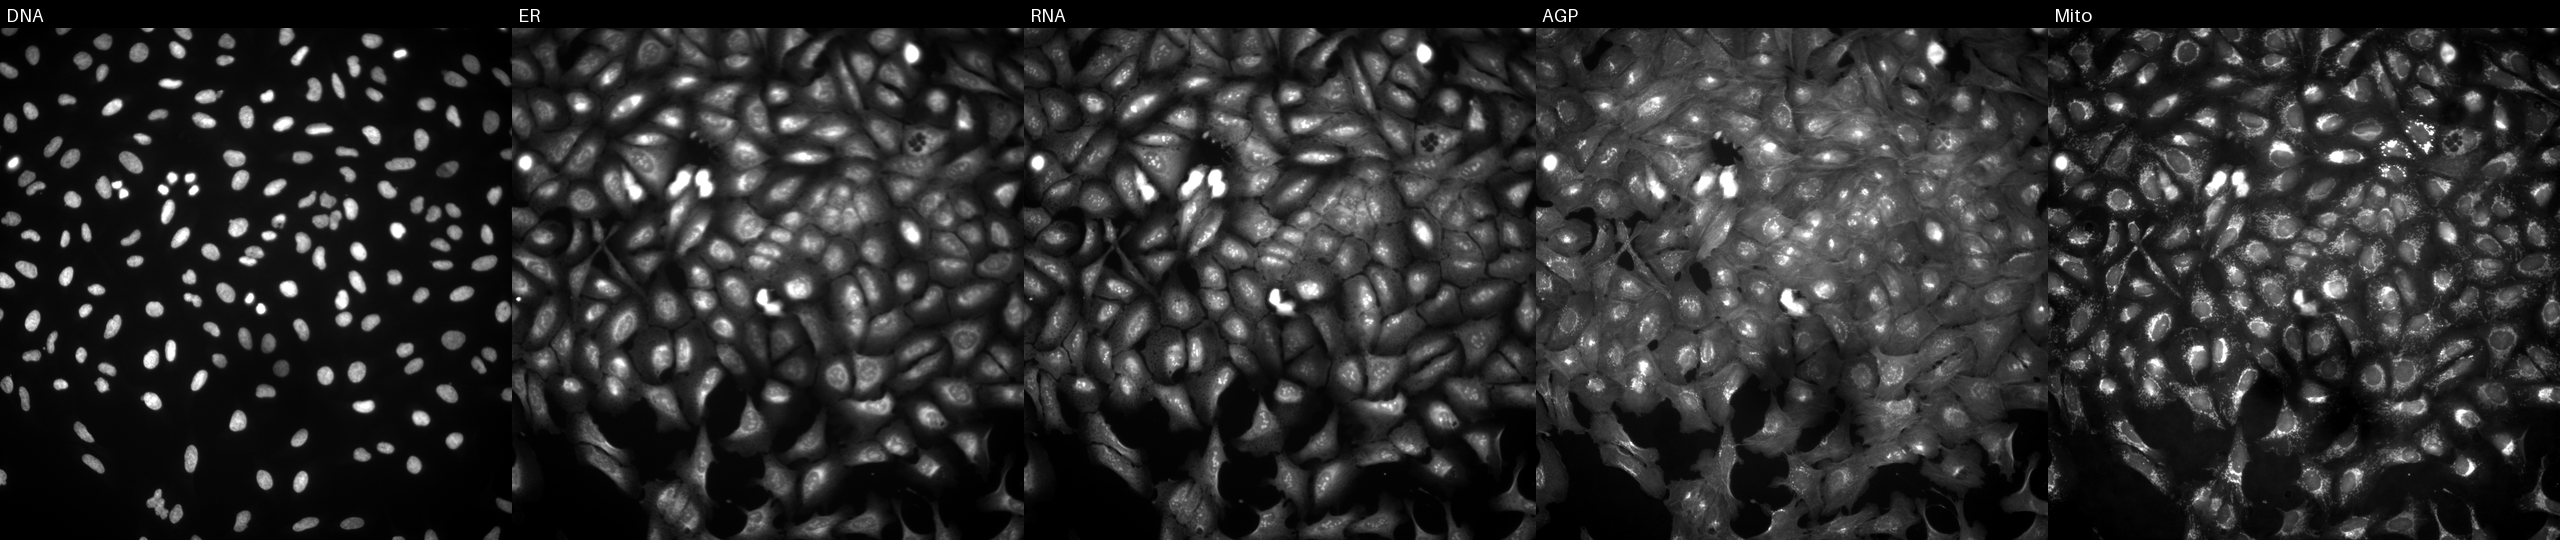
U2OS cells, Cell Painting assay, transduced with a failed ORF construct (JUMP BAD CONSTRUCT marker). The five panels, left to right, show DNA (nuclei); ER (endoplasmic reticulum); RNA (nucleoli and cytoplasmic RNA); AGP (actin cytoskeleton, Golgi, and plasma membrane); Mito (mitochondria). Each panel is percentile-stretched 16-bit fluorescence. Source 4, plate BR00124790, well B12.